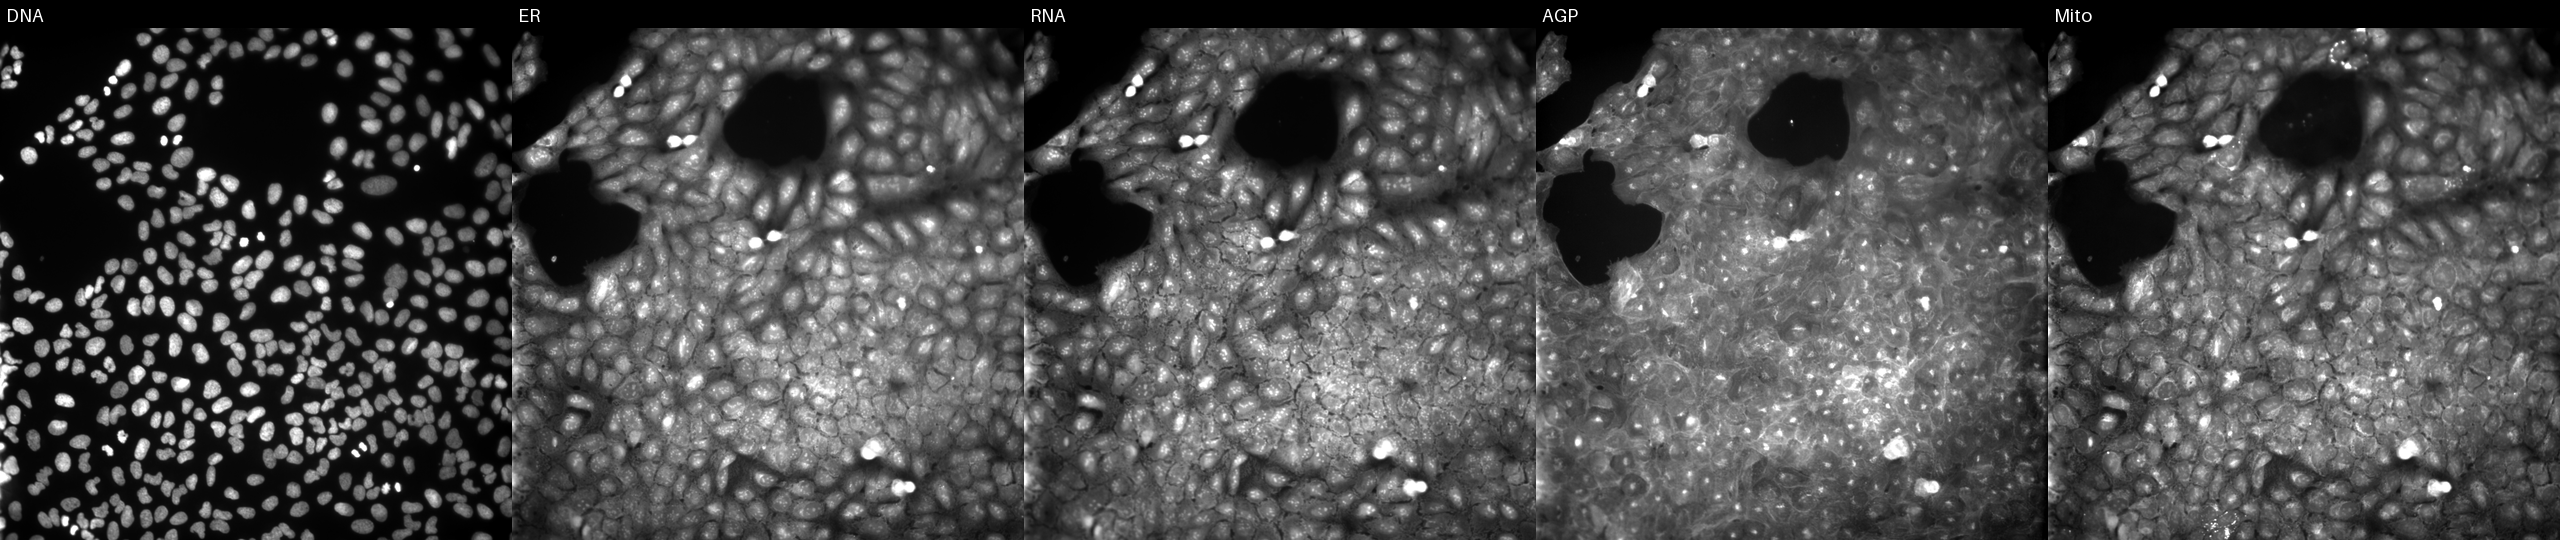
Channels (left→right): Hoechst 33342, concanavalin A, SYTO 14, phalloidin and WGA, MitoTracker. U2OS osteosarcoma cells perturbed with a small-molecule compound (InChIKey SKRBSBYKNYQNDR-UHFFFAOYSA-N) (JUMP id JCP2022_083872). Cell Painting assay, JUMP-CP dataset.